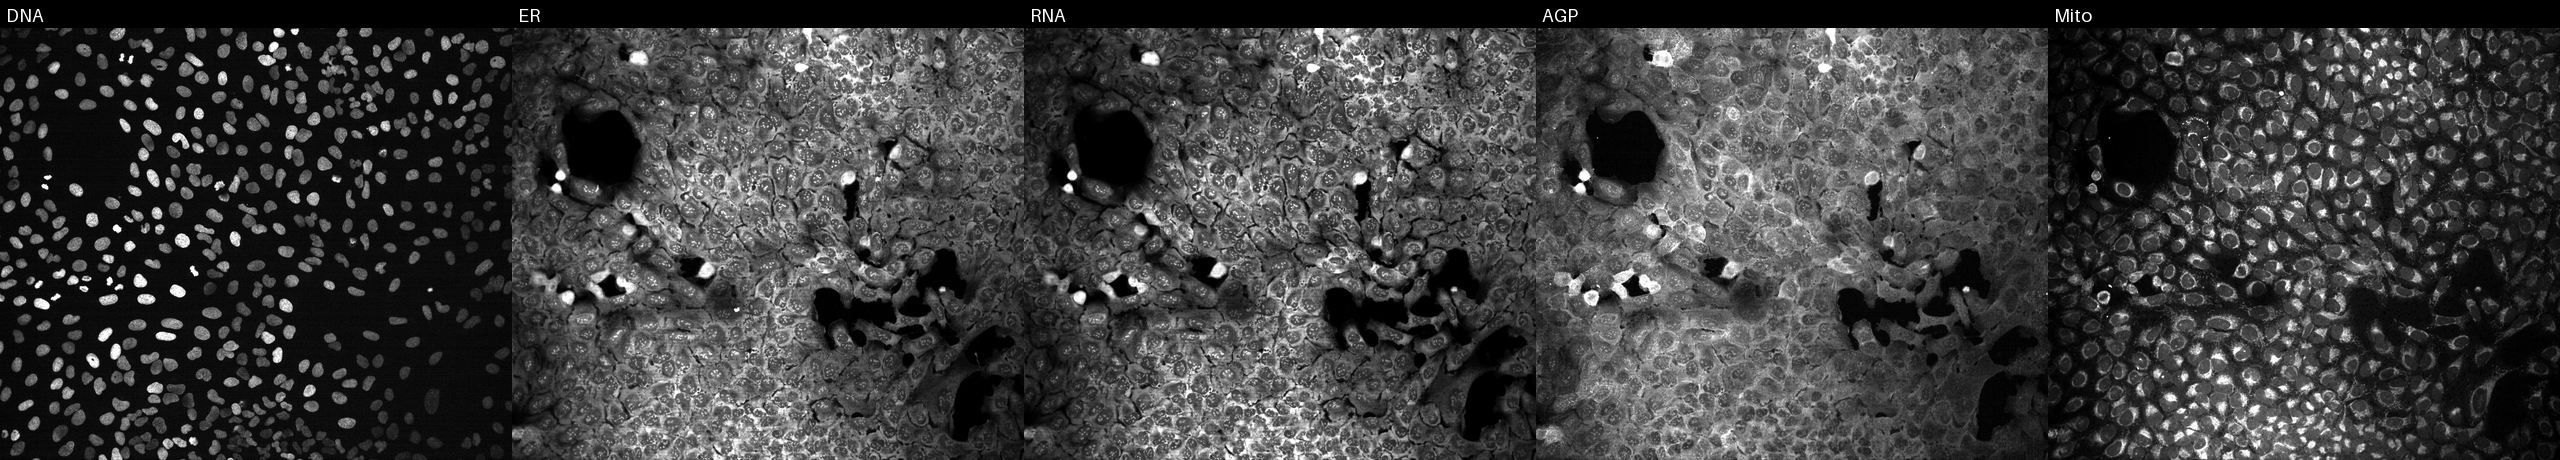
U2OS cells, Cell Painting assay, exposed to DMSO alone as a negative control (JUMP id JCP2022_033924). Panels show, left to right, DNA (nuclei); ER (endoplasmic reticulum); RNA (nucleoli and cytoplasmic RNA); AGP (actin cytoskeleton, Golgi, and plasma membrane); Mito (mitochondria). Each panel is percentile-stretched 16-bit fluorescence.